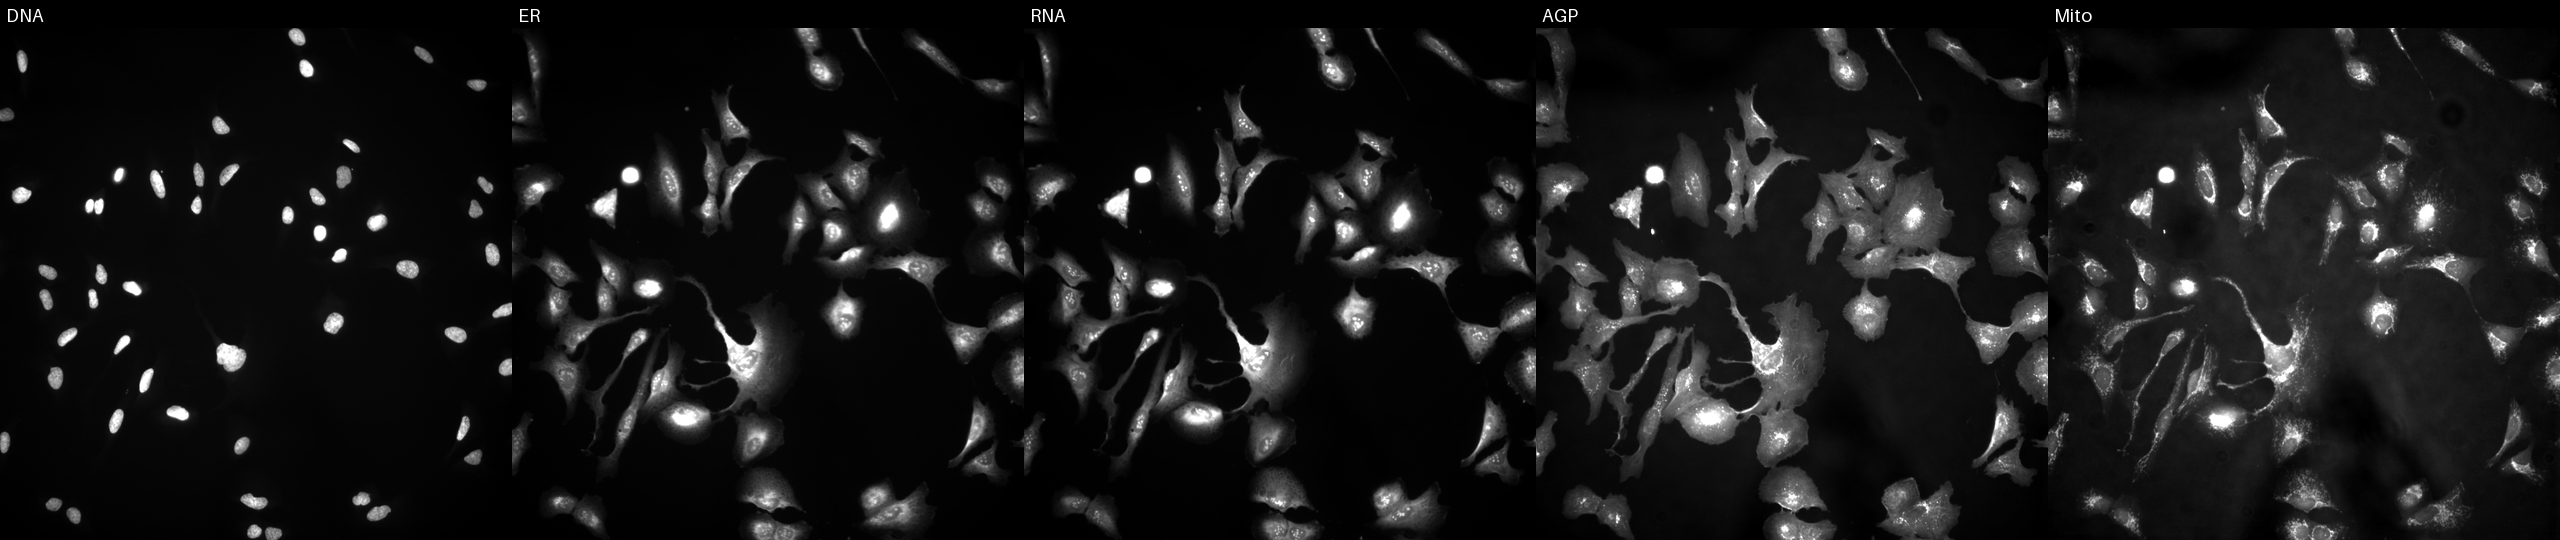
U2OS cells, Cell Painting assay, transduced with an ORF construct for APPL2 (JUMP id JCP2022_907935). Panels show, left to right, DNA, ER, RNA, AGP, and Mito. Each panel is percentile-stretched 16-bit fluorescence. Source 4, plate BR00121543, well J11.